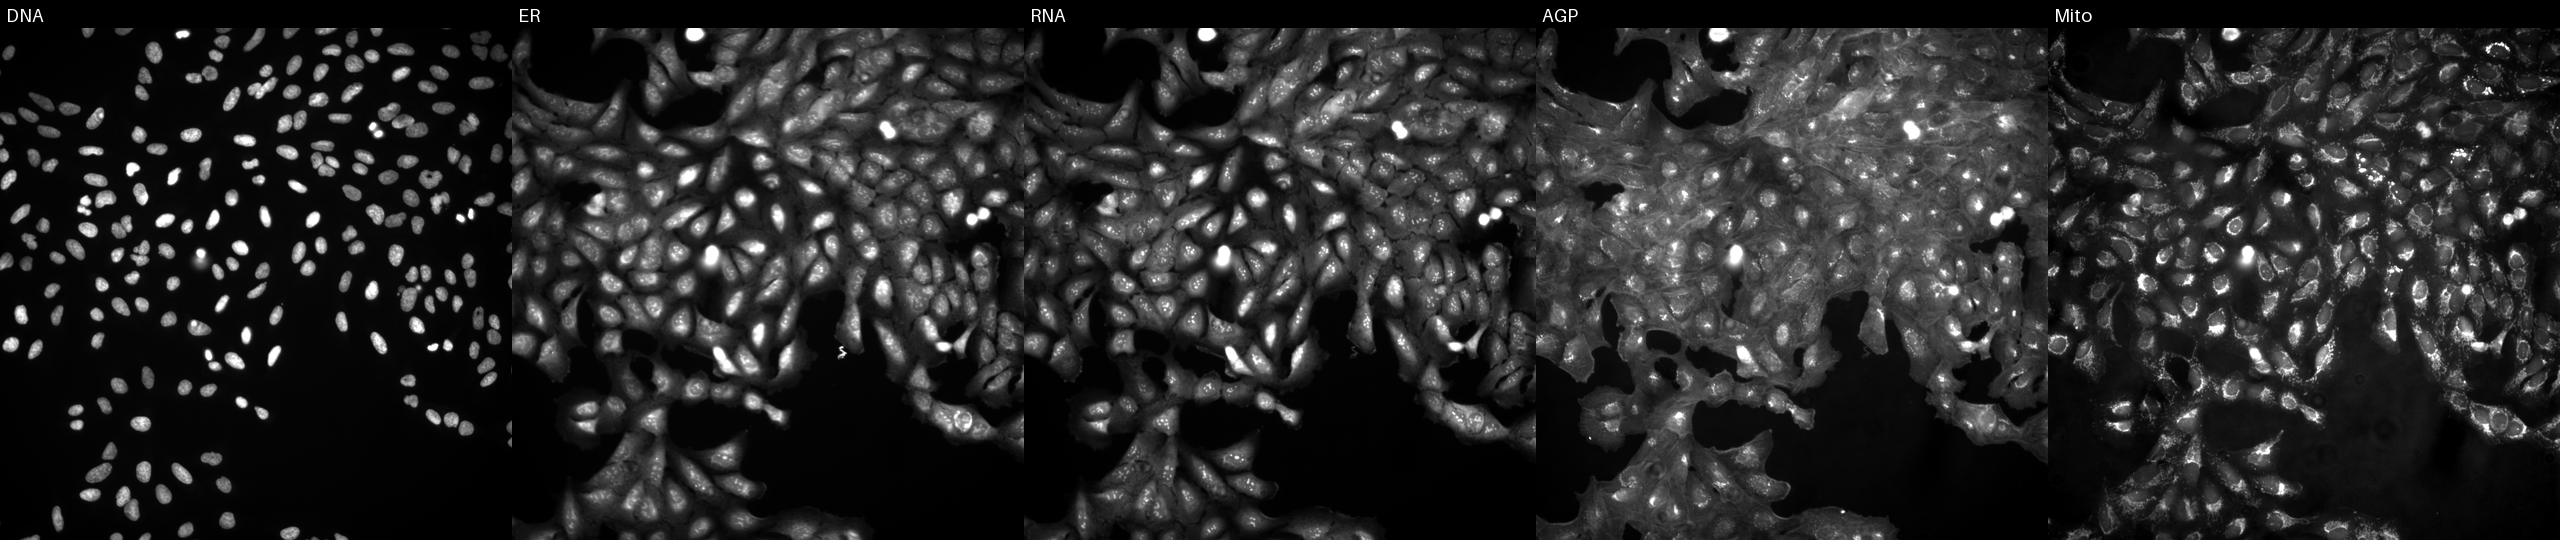
This image strip shows the five Cell Painting channels for a single field of U2OS cells in an empty control well (no perturbation). From left to right: DNA (nuclei); ER (endoplasmic reticulum); RNA (nucleoli and cytoplasmic RNA); AGP (actin cytoskeleton, Golgi, and plasma membrane); Mito (mitochondria).